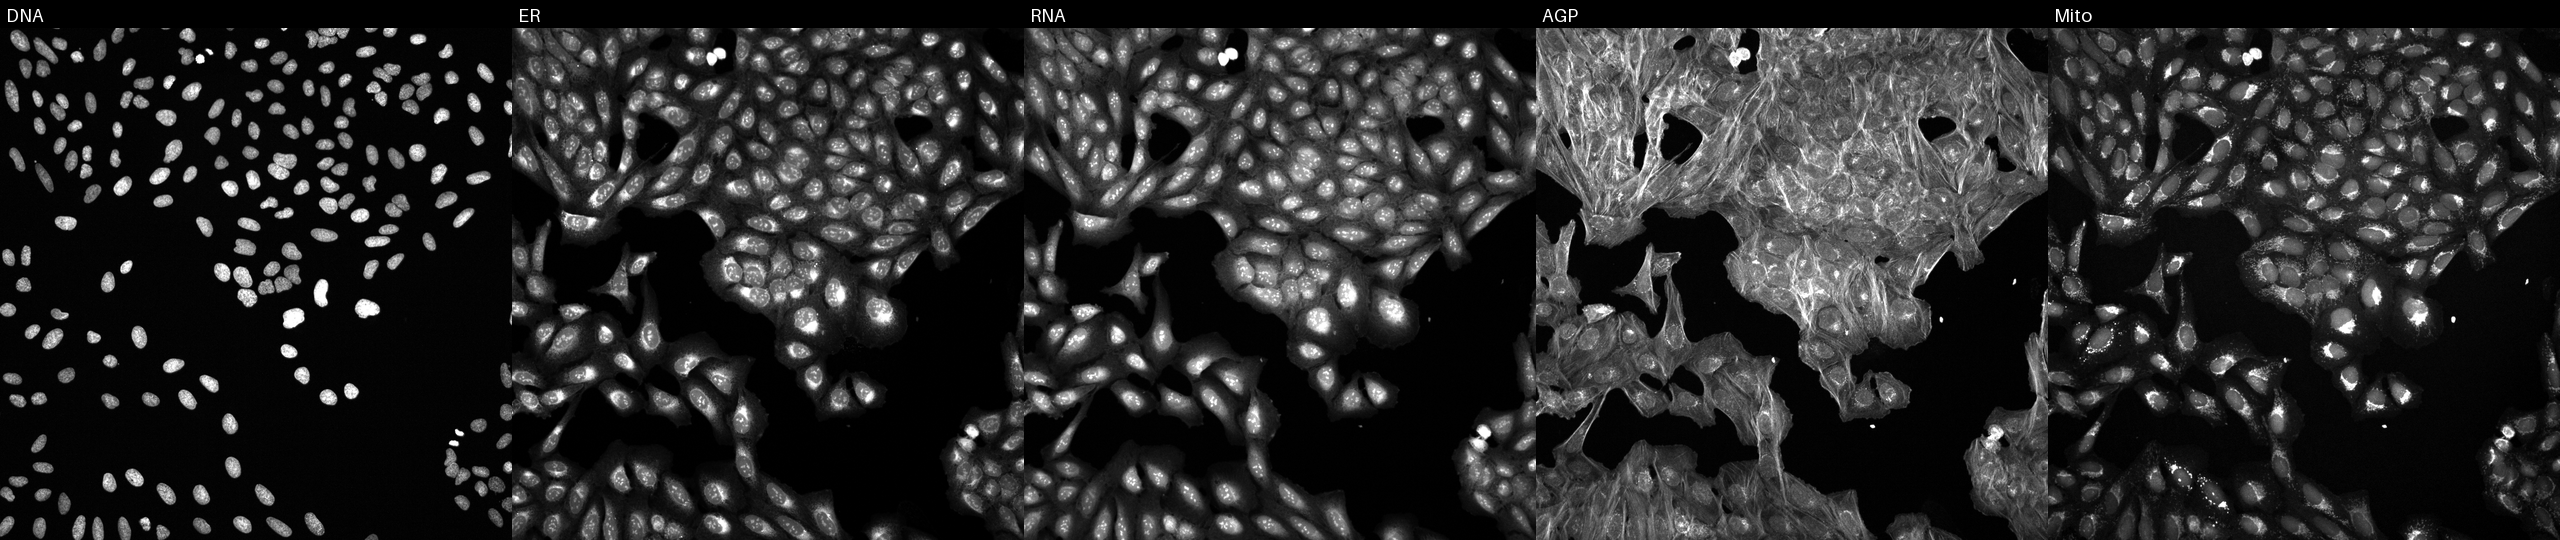
JUMP Cell Painting — COMPOUND plate. U2OS cells treated with TC-S-7004 (positive-control compound). Panels show, left to right, DNA, ER, RNA, AGP, and Mito. Source 6, plate 110000293083, well P01.